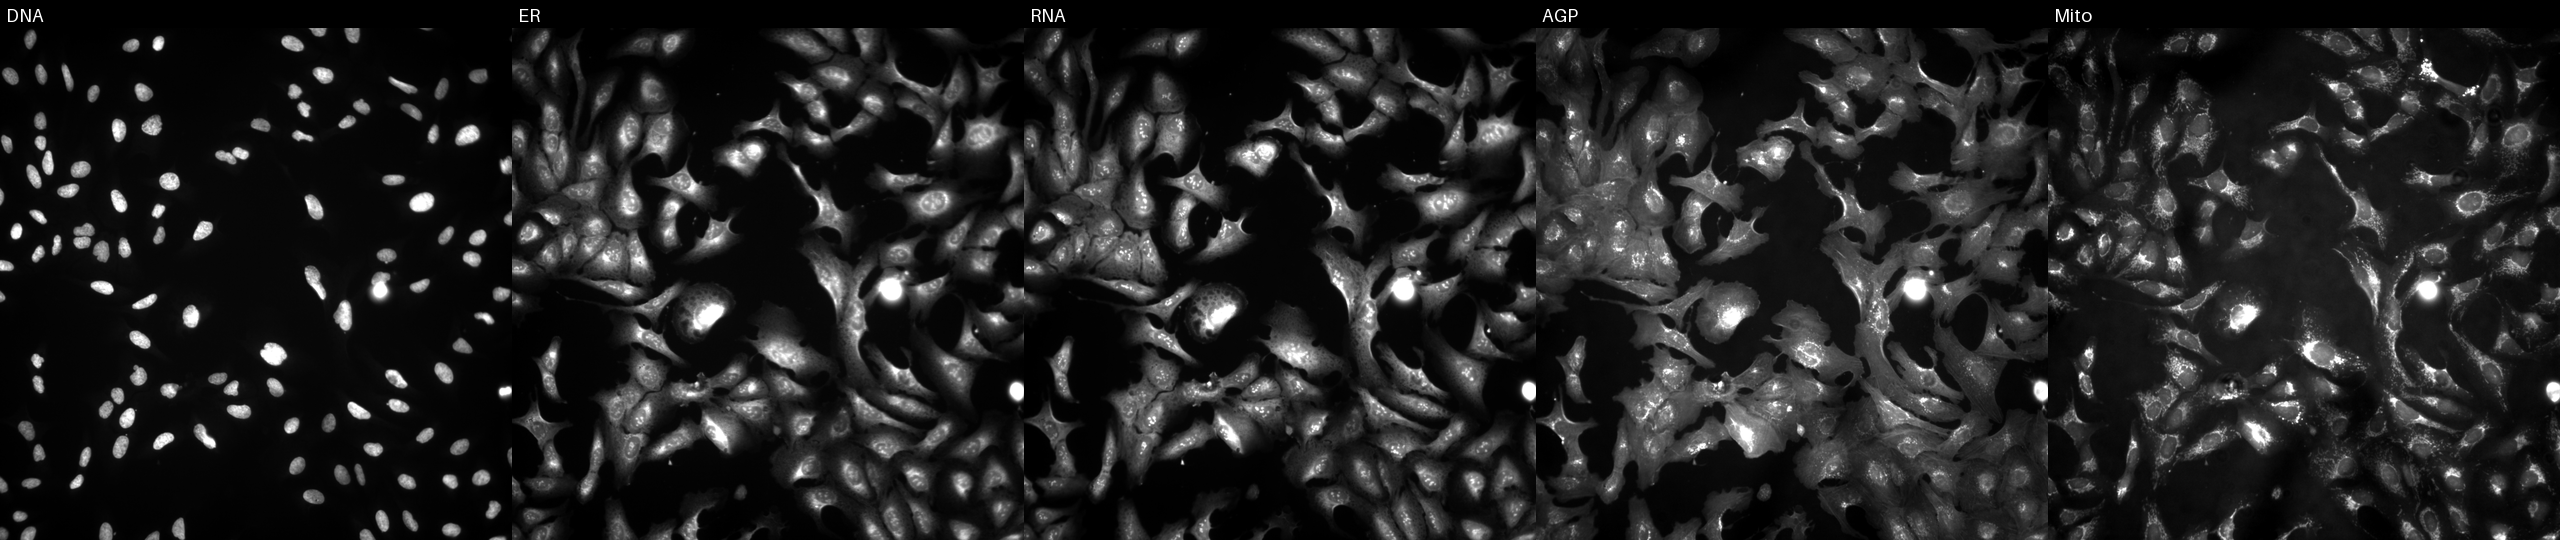
The five panels, left to right, show DNA (nuclei); ER (endoplasmic reticulum); RNA (nucleoli and cytoplasmic RNA); AGP (actin cytoskeleton, Golgi, and plasma membrane); Mito (mitochondria). U2OS osteosarcoma cells overexpressing ABI3BP via ORF transduction (JUMP id JCP2022_907439). Cell Painting assay, JUMP-CP dataset. Source 4, plate BR00121543, well E19.